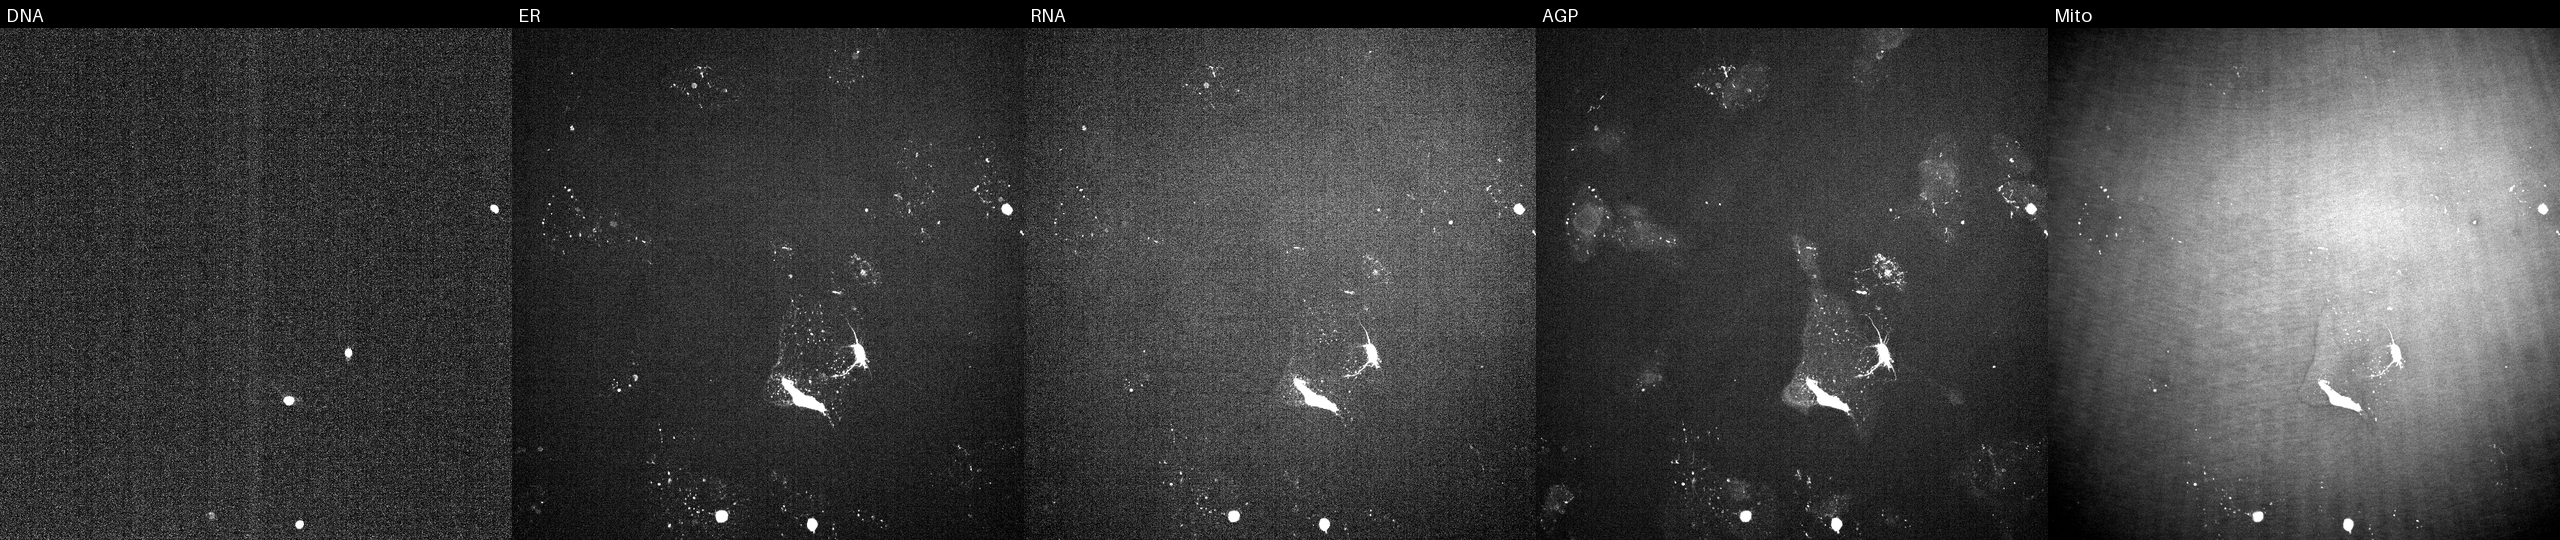
U2OS cells, Cell Painting assay, treated with a small-molecule compound (InChIKey IAYGCINLNONXHY-UHFFFAOYSA-N) (JUMP id JCP2022_033914). Channels (left→right): DNA, ER, RNA, AGP, and Mito. Each panel is percentile-stretched 16-bit fluorescence.